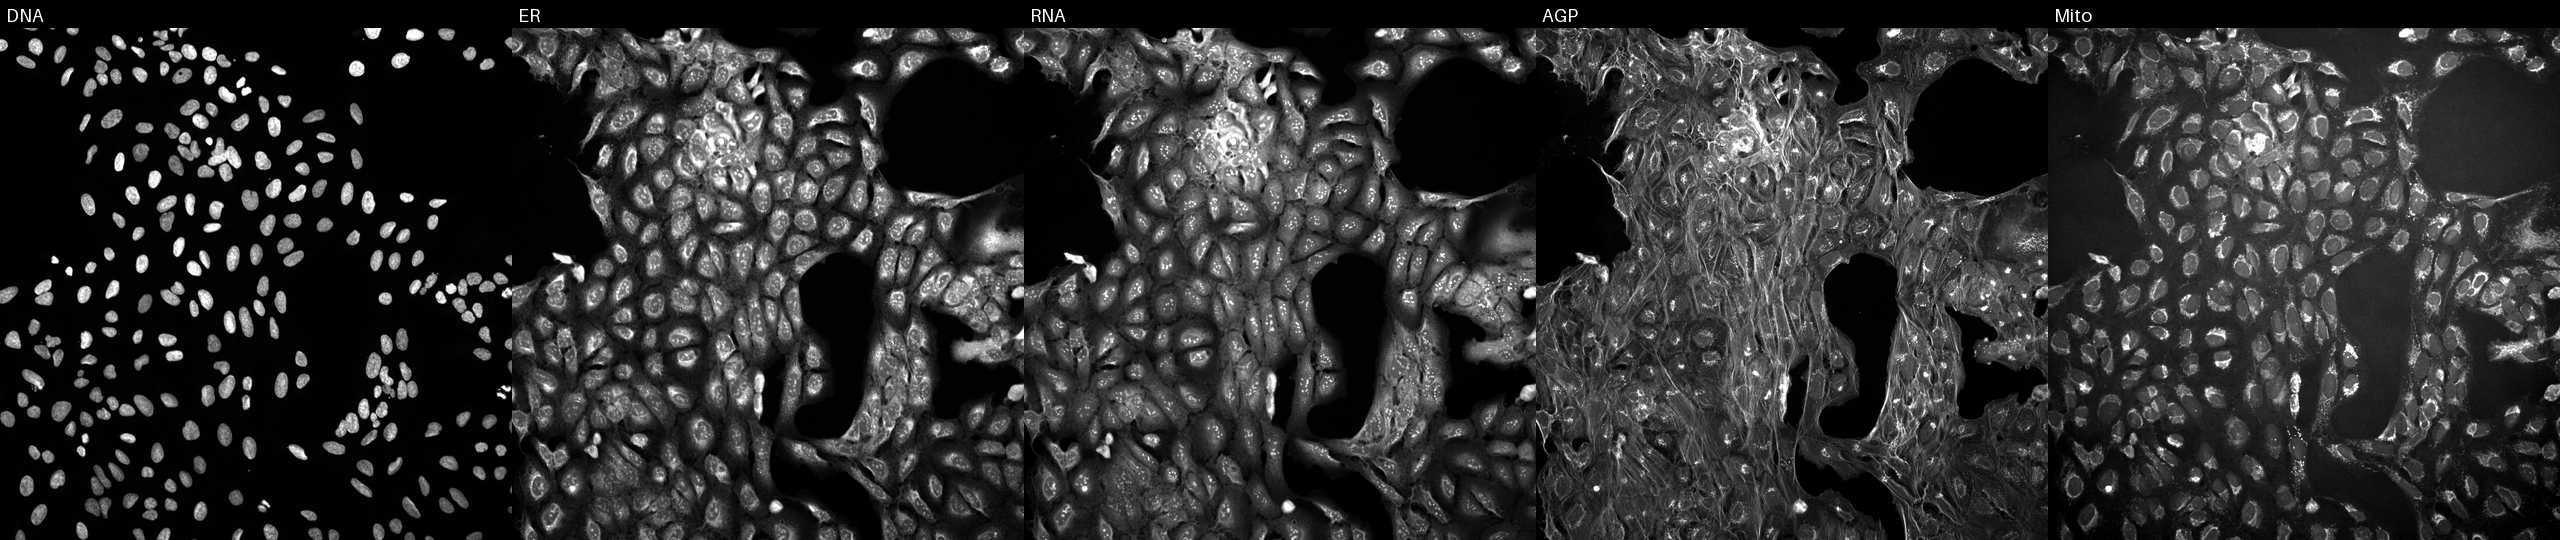
JUMP Cell Painting — COMPOUND plate. U2OS cells exposed to a small-molecule compound (JUMP id JCP2022_071335). Channels (left→right): DNA, ER, RNA, AGP, and Mito. Source 10, plate Dest210531-152324, well A15.